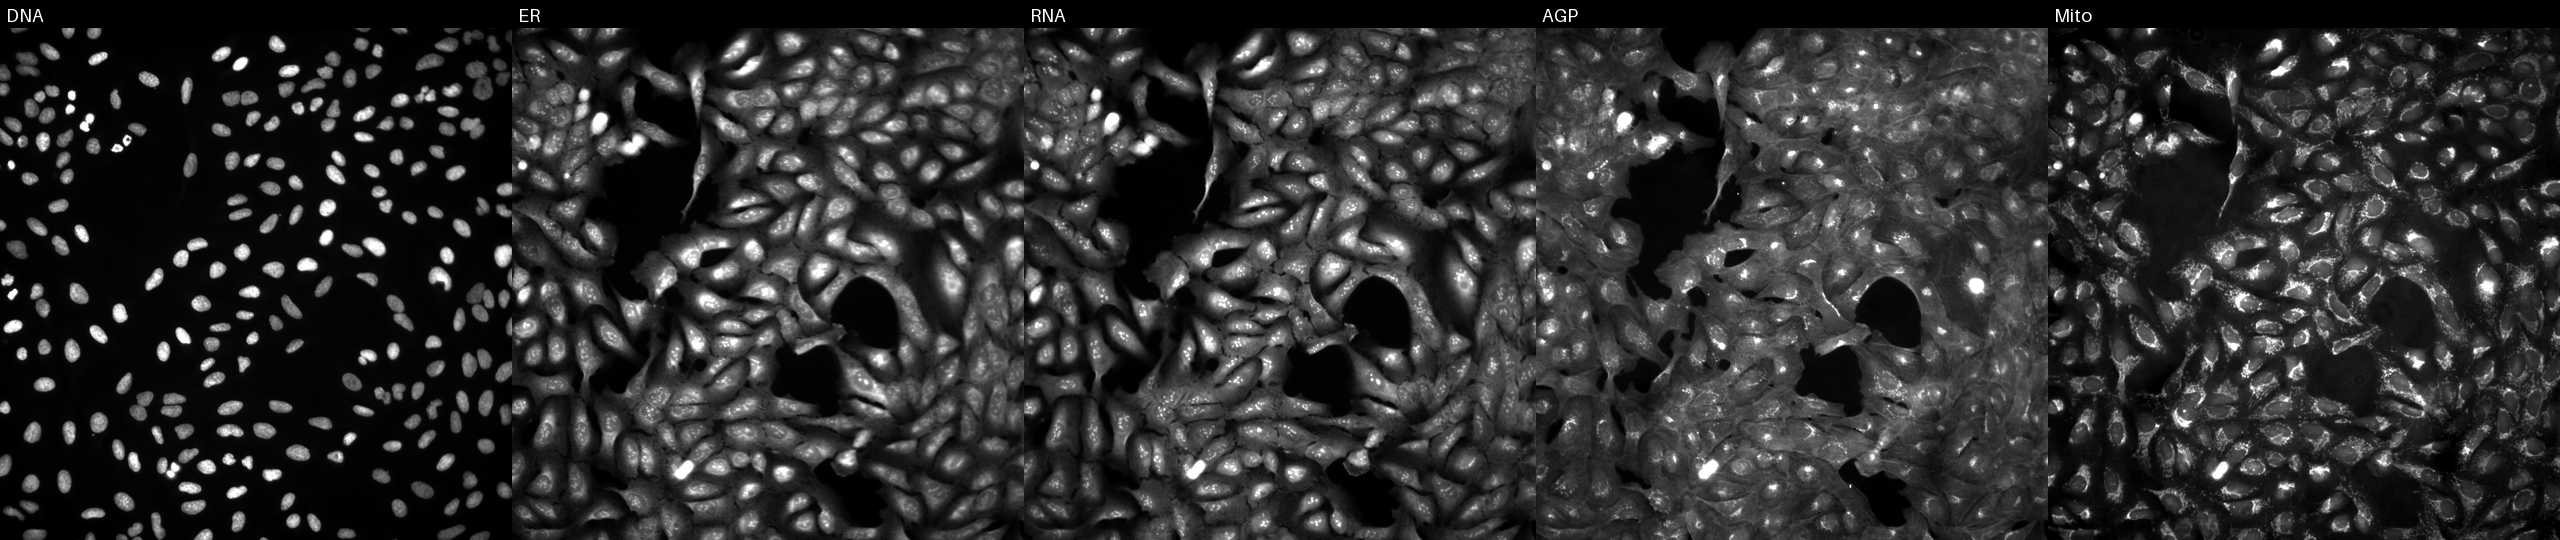
JUMP Cell Painting — ORF plate. U2OS cells untreated (empty-well control) (JUMP id JCP2022_999999). From left to right: DNA, ER, RNA, AGP, and Mito. Source 4, plate BR00123946, well G22.